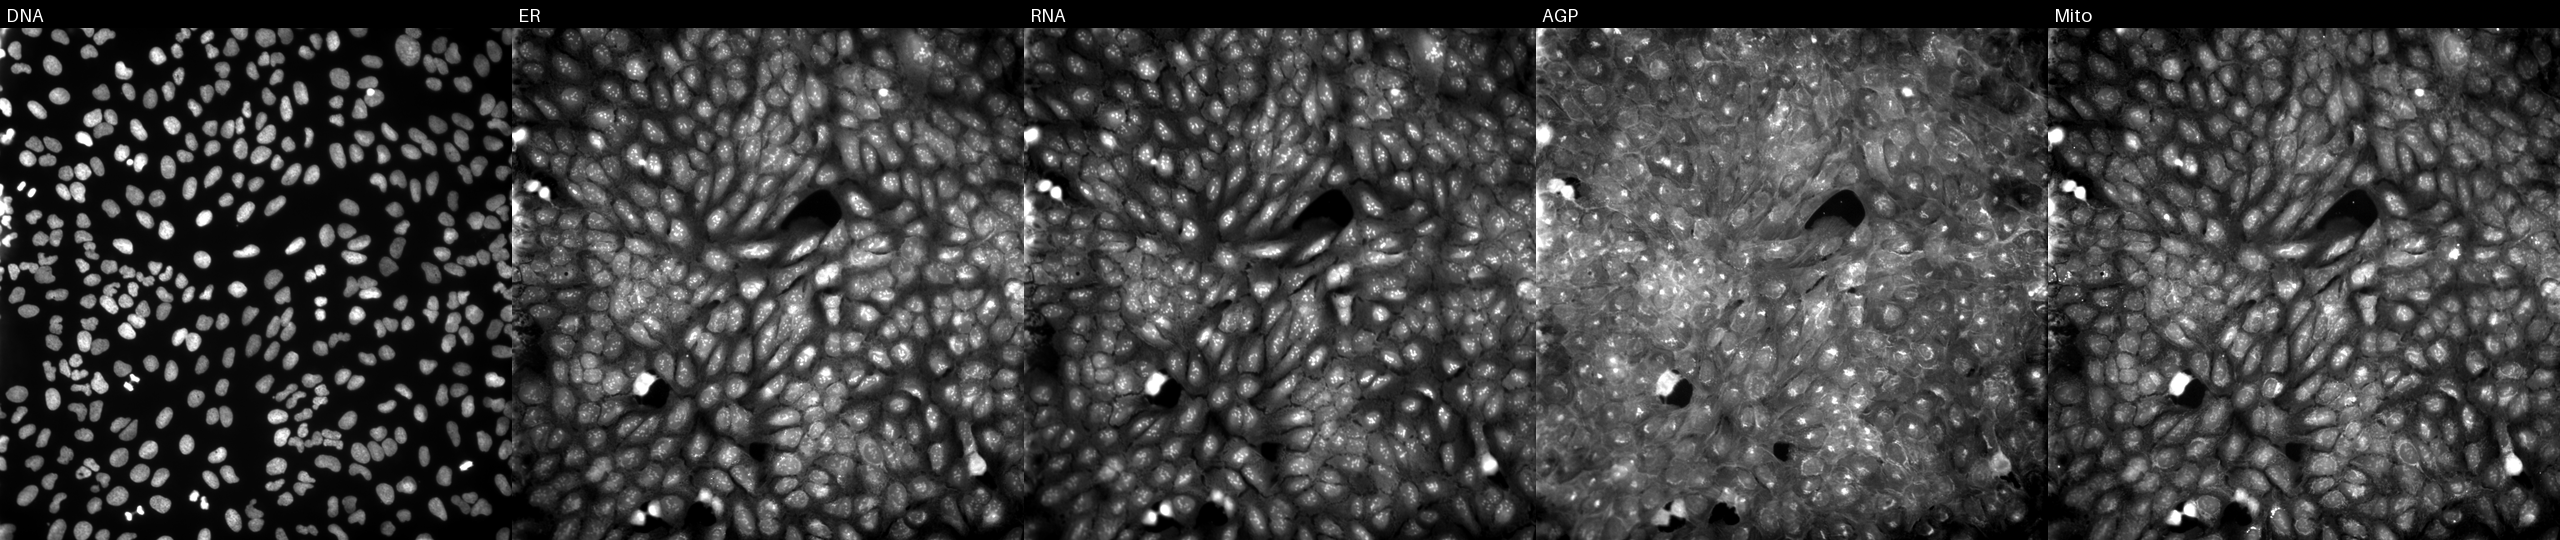
This image strip shows the five Cell Painting channels for a single field of U2OS cells treated with a small-molecule compound [SMILES: CCOc1ccc(N=c2[nH]c3ccccc3c(=O)s2)cc1] (JUMP id JCP2022_096686). The five panels, left to right, show DNA (nuclei); ER (endoplasmic reticulum); RNA (nucleoli and cytoplasmic RNA); AGP (actin cytoskeleton, Golgi, and plasma membrane); Mito (mitochondria).